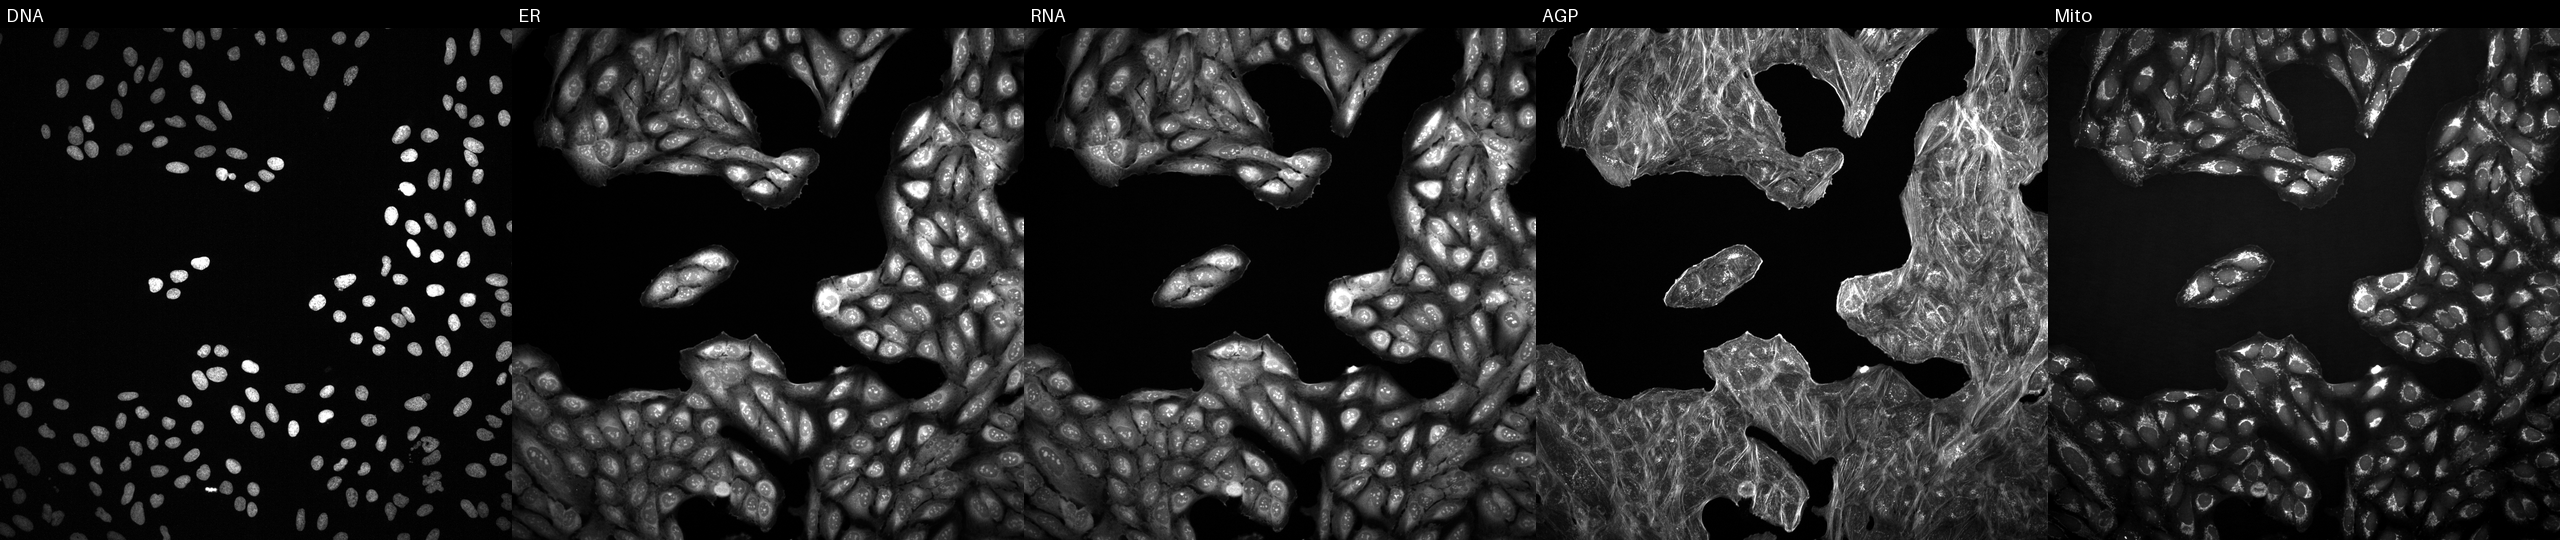
Five-channel Cell Painting image of U2OS cells treated with a small-molecule compound (InChIKey BNFRJXLZYUTIII-UHFFFAOYSA-N) (JUMP id JCP2022_007419). Channels (left→right): Hoechst 33342, concanavalin A, SYTO 14, phalloidin and WGA, MitoTracker.